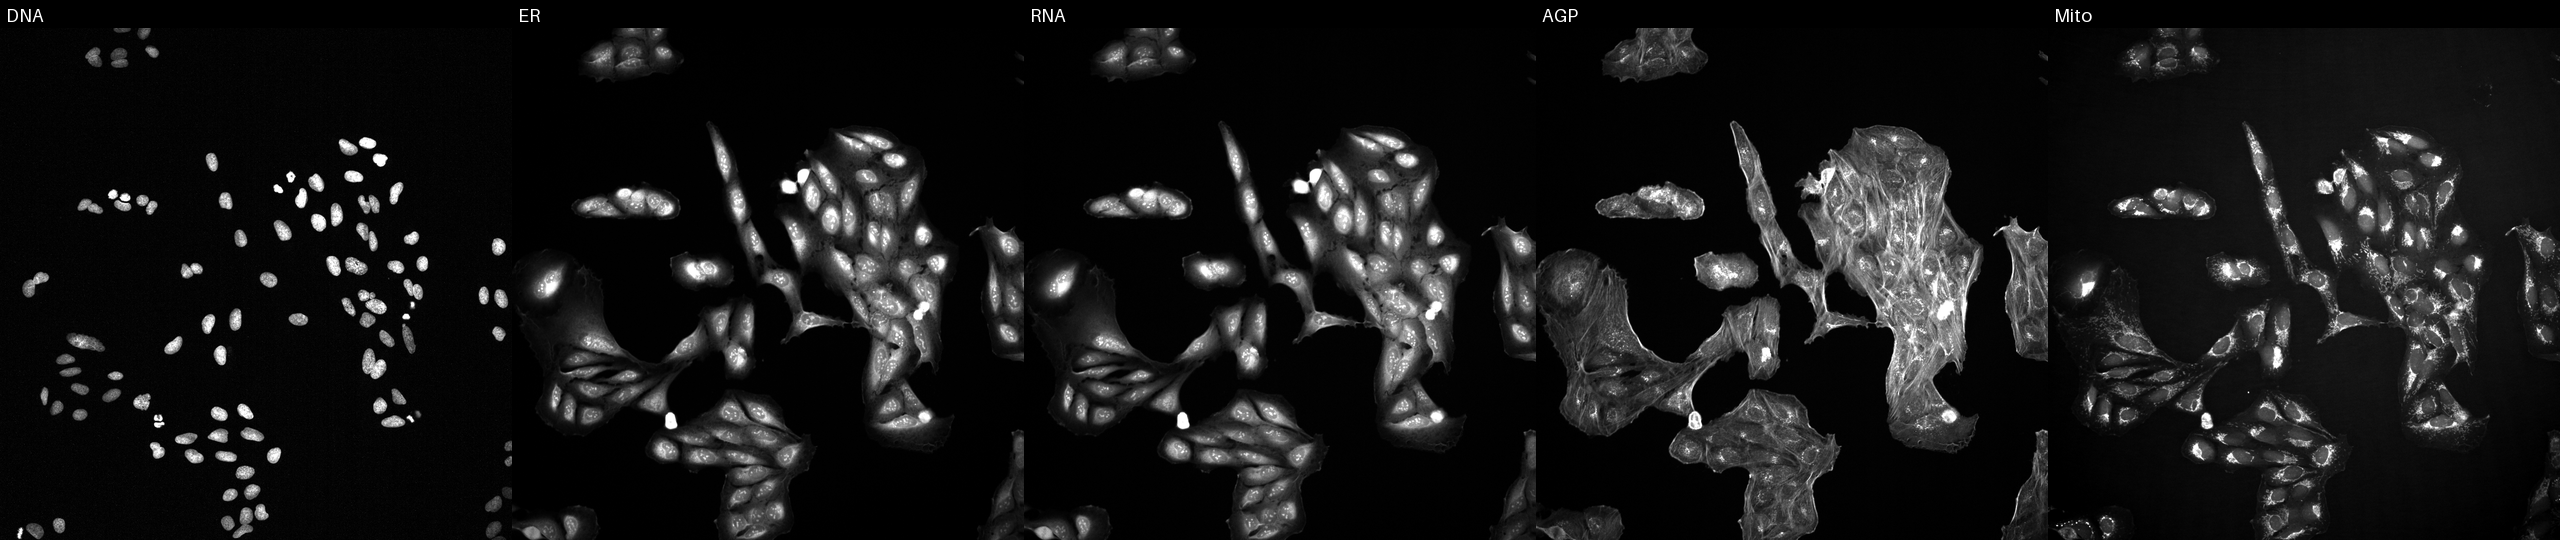
This image strip shows the five Cell Painting channels for a single field of U2OS cells with an unidentified perturbation (not annotated in JUMP metadata). The five panels, left to right, show DNA, ER, RNA, AGP, and Mito. Source 2, plate 1053601763, well B22.